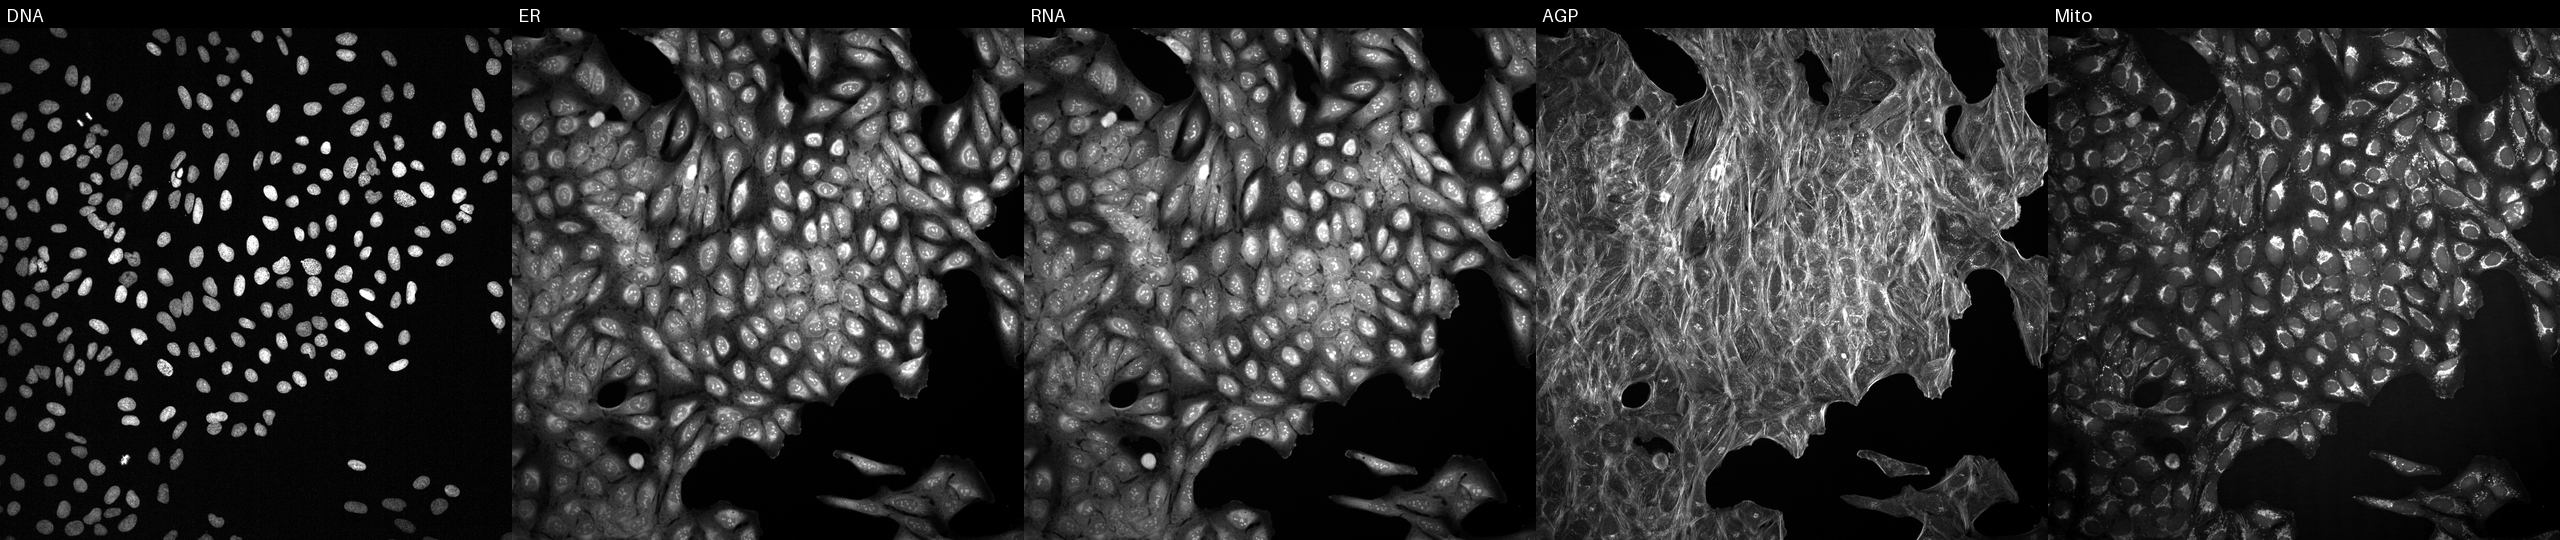
The five panels, left to right, show DNA (nuclei); ER (endoplasmic reticulum); RNA (nucleoli and cytoplasmic RNA); AGP (actin cytoskeleton, Golgi, and plasma membrane); Mito (mitochondria). U2OS osteosarcoma cells treated with a small-molecule compound (InChIKey SHZKQBHERIJWAO-UHFFFAOYSA-N) (JUMP id JCP2022_083372). Cell Painting assay, JUMP-CP dataset.